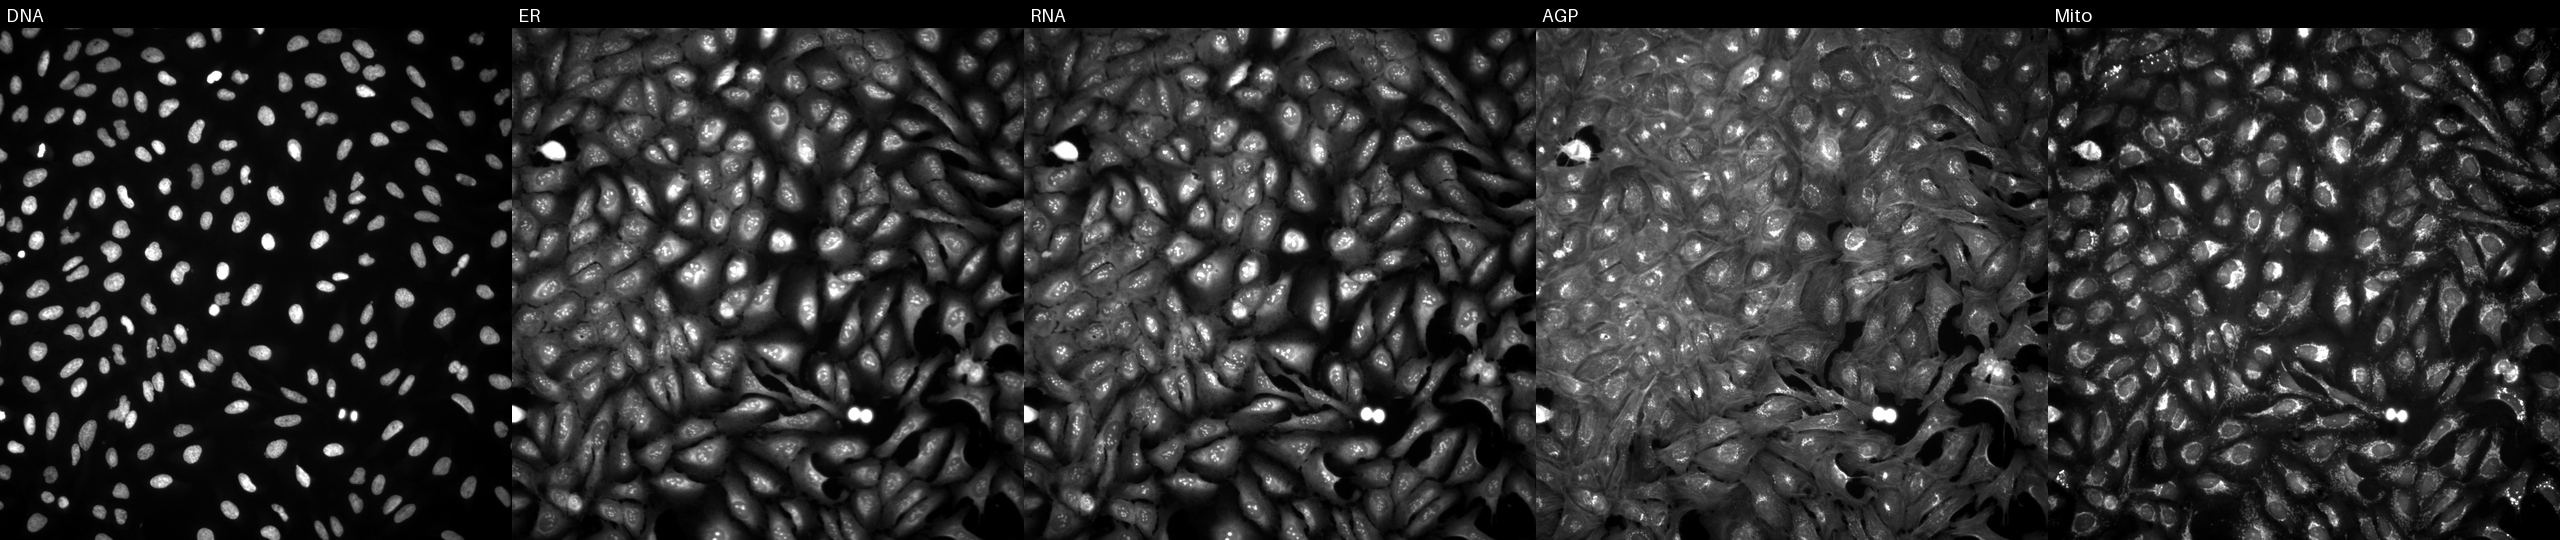
U2OS cells, Cell Painting assay, transduced with an ORF construct for TREM1 (JUMP id JCP2022_903197). From left to right: DNA, ER, RNA, AGP, and Mito. Each panel is percentile-stretched 16-bit fluorescence.